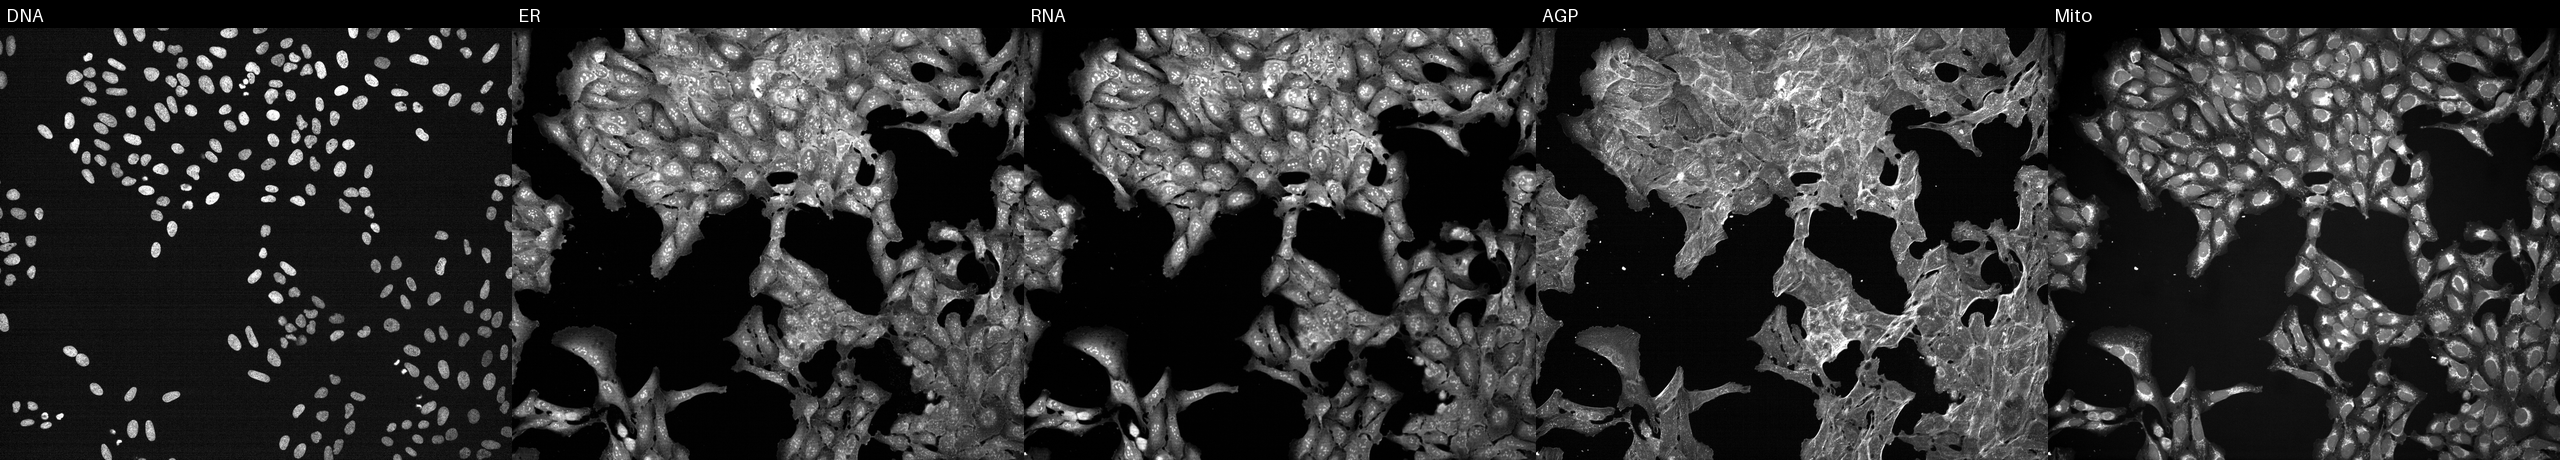
U2OS cells, Cell Painting assay, exposed to DMSO alone as a negative control (JUMP id JCP2022_033924). Channels (left→right): DNA, ER, RNA, AGP, and Mito. Each panel is percentile-stretched 16-bit fluorescence. Source 7, plate CP3-SC1-25, well F24.